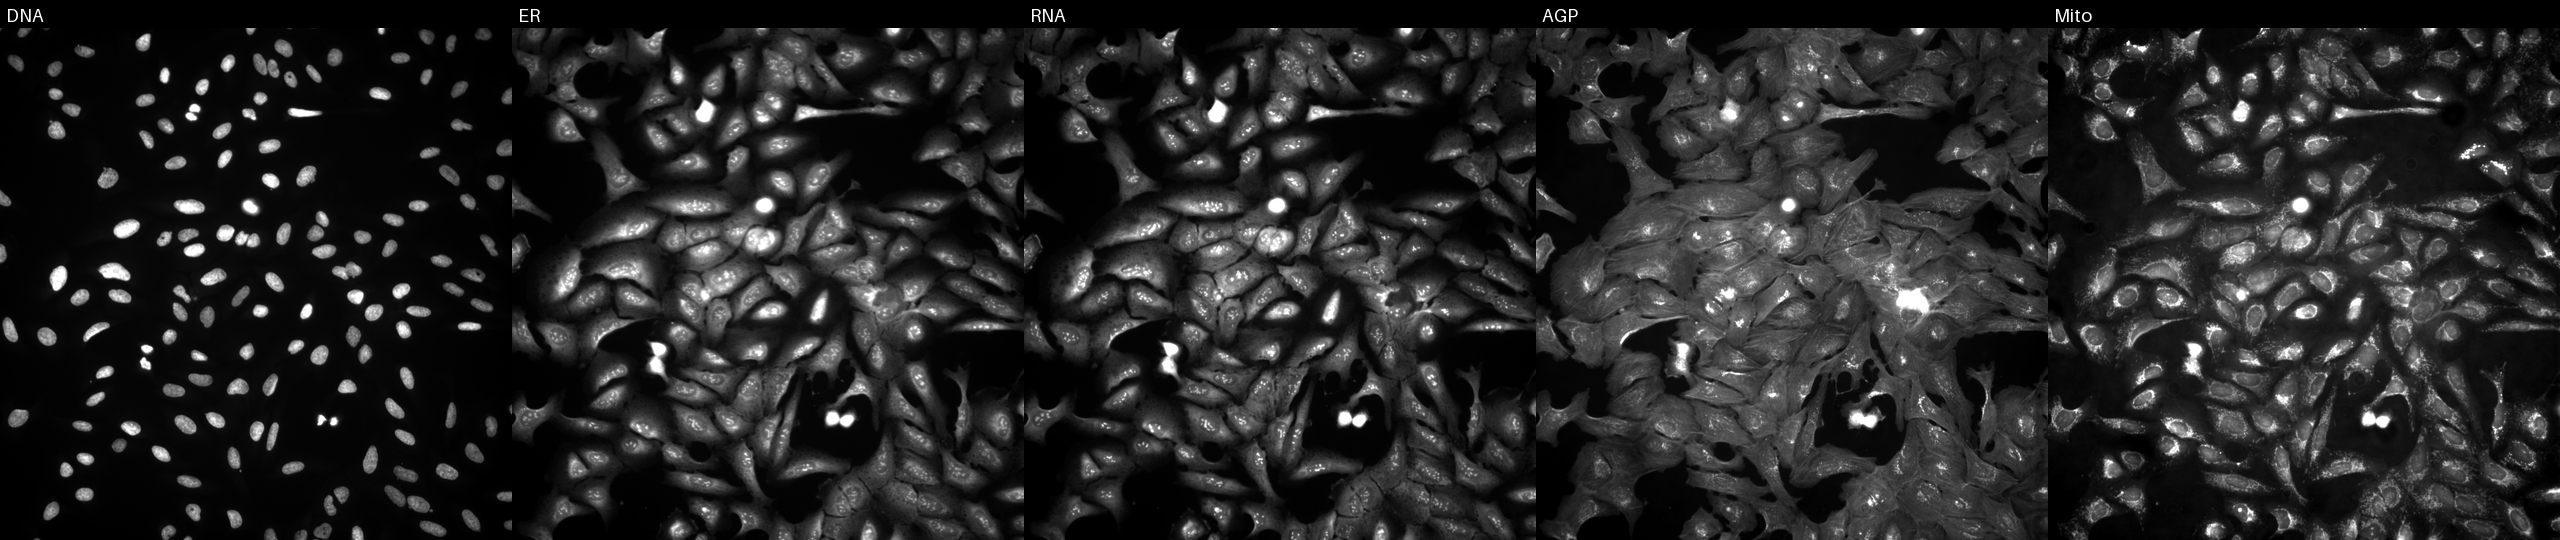
U2OS cells, Cell Painting assay, with LRR1 overexpressed (ORF). Channels (left→right): Hoechst 33342, concanavalin A, SYTO 14, phalloidin and WGA, MitoTracker. Each panel is percentile-stretched 16-bit fluorescence. Source 4, plate BR00124784, well F10.